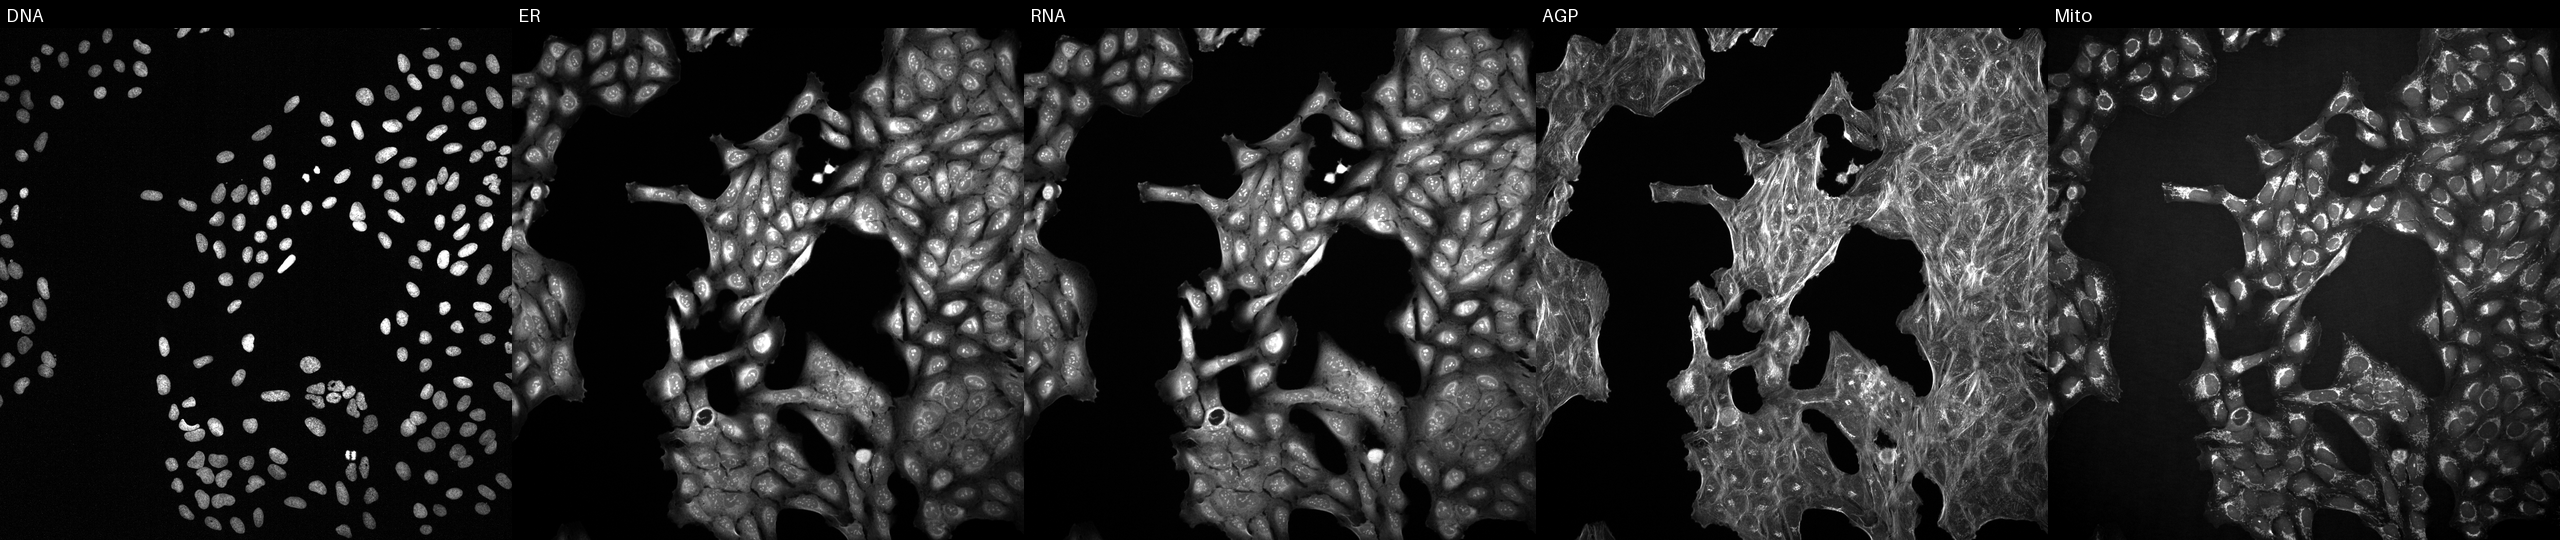
From left to right: DNA, ER, RNA, AGP, and Mito. U2OS osteosarcoma cells treated with a small-molecule compound (InChIKey BQWVLURKNBYIRI-UHFFFAOYSA-N) (JUMP id JCP2022_008100). Cell Painting assay, JUMP-CP dataset.